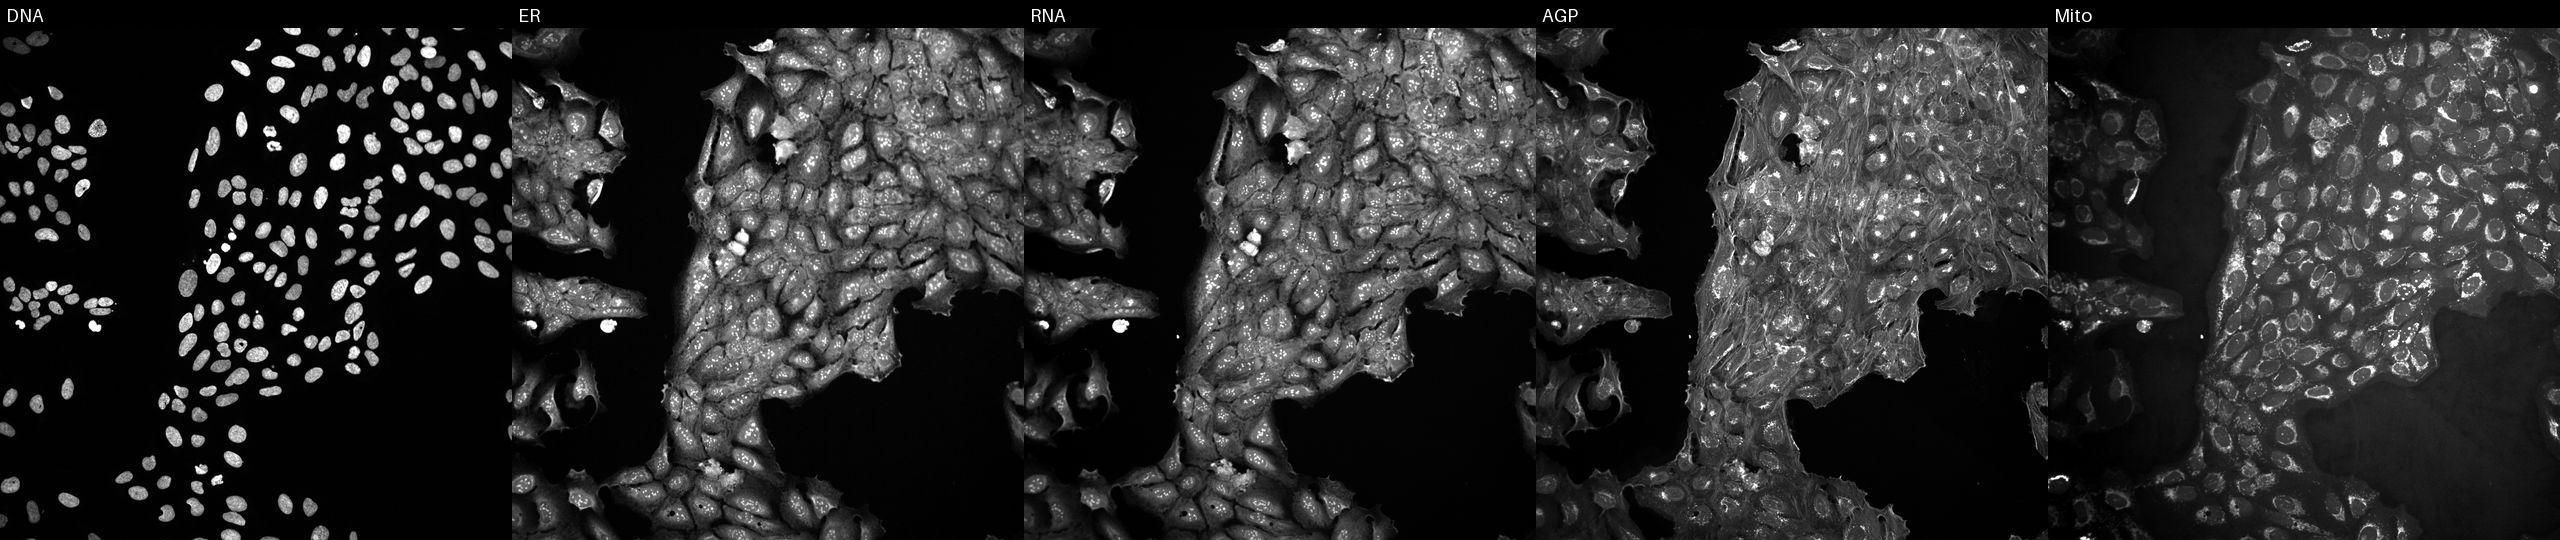
High-content fluorescence microscopy (Cell Painting). Cell line: U2OS. Perturbation: perturbed with a small-molecule compound (InChIKey KJDYILGRLHCWMP-UHFFFAOYSA-N) (JUMP id JCP2022_044958). Channels (left→right): DNA, ER, RNA, AGP, and Mito.